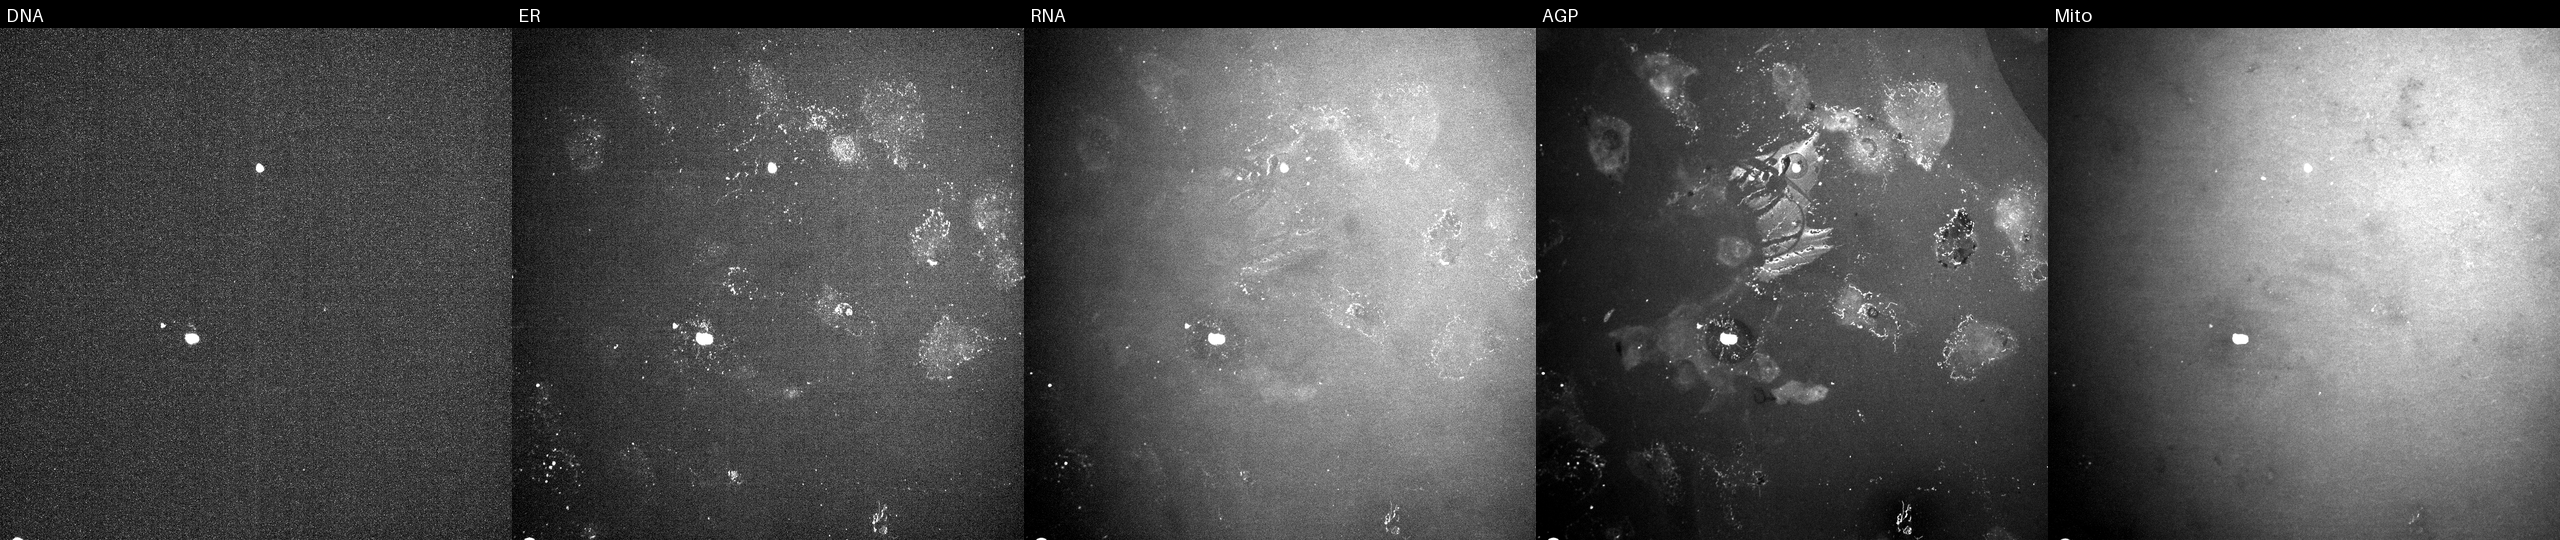
U2OS cells, Cell Painting assay, perturbed with a small-molecule compound (InChIKey IAYGCINLNONXHY-UHFFFAOYSA-N) [SMILES: NC(=O)Nc1cc(-c2cccc(F)c2)sc1C(=O)NC1CCCNC1] (JUMP id JCP2022_033914). From left to right: Hoechst 33342, concanavalin A, SYTO 14, phalloidin and WGA, MitoTracker. Each panel is percentile-stretched 16-bit fluorescence. Source 10, plate Dest210803-153958, well F22.